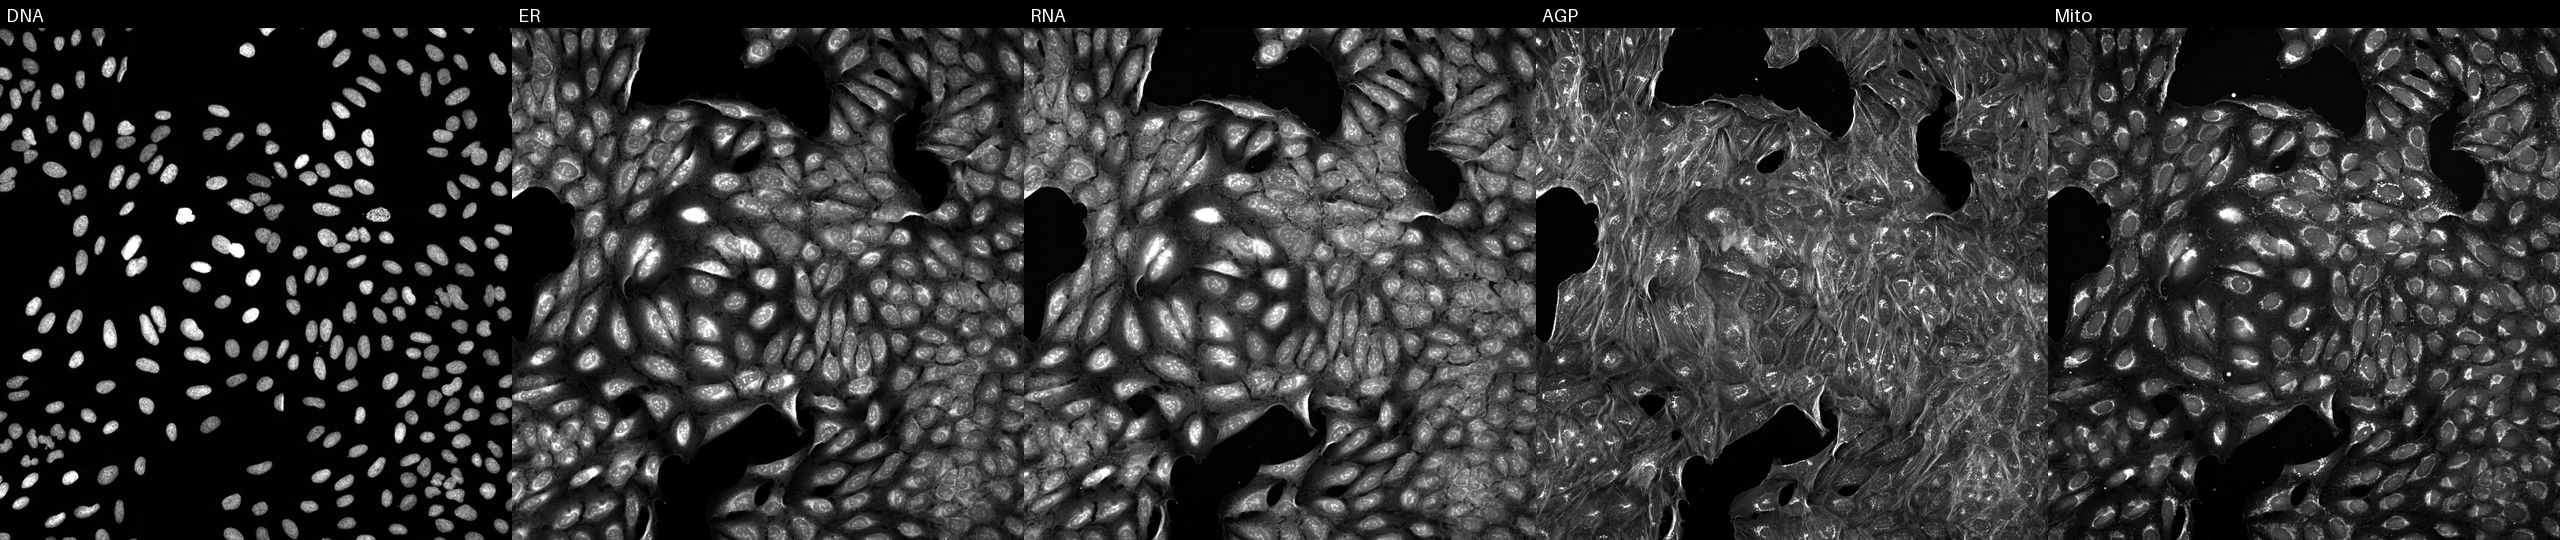
Five-channel Cell Painting image of U2OS cells treated with a small-molecule compound (JUMP id JCP2022_101929). Panels show, left to right, Hoechst 33342, concanavalin A, SYTO 14, phalloidin and WGA, MitoTracker.